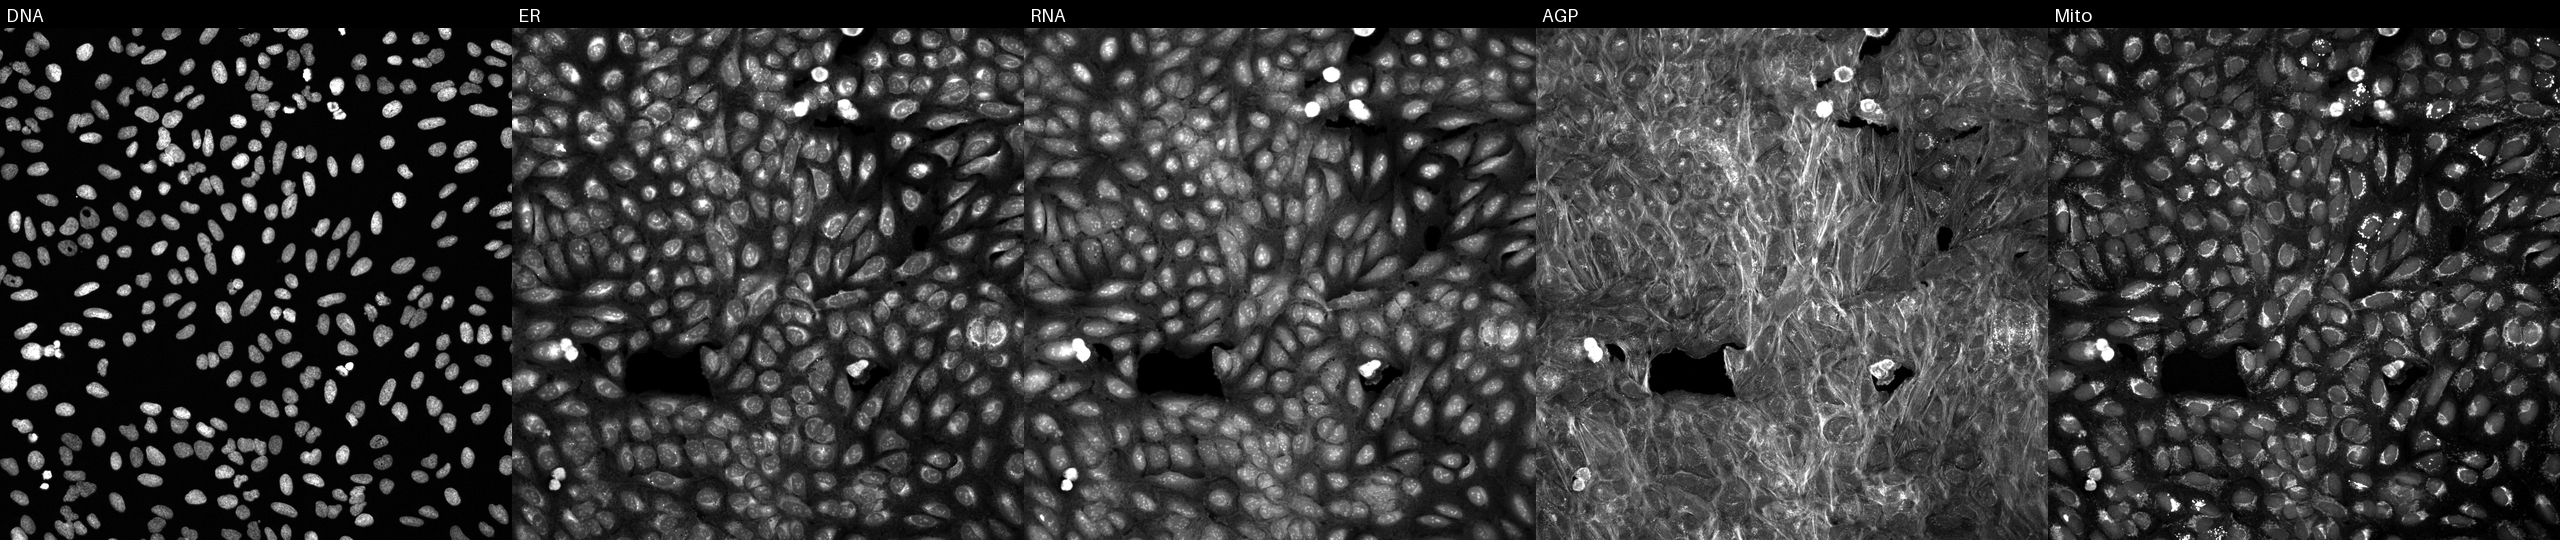
This image strip shows the five Cell Painting channels for a single field of U2OS cells exposed to a small-molecule compound (JUMP id JCP2022_087444). The five panels, left to right, show DNA (nuclei); ER (endoplasmic reticulum); RNA (nucleoli and cytoplasmic RNA); AGP (actin cytoskeleton, Golgi, and plasma membrane); Mito (mitochondria). Source 6, plate 110000294901, well C15.